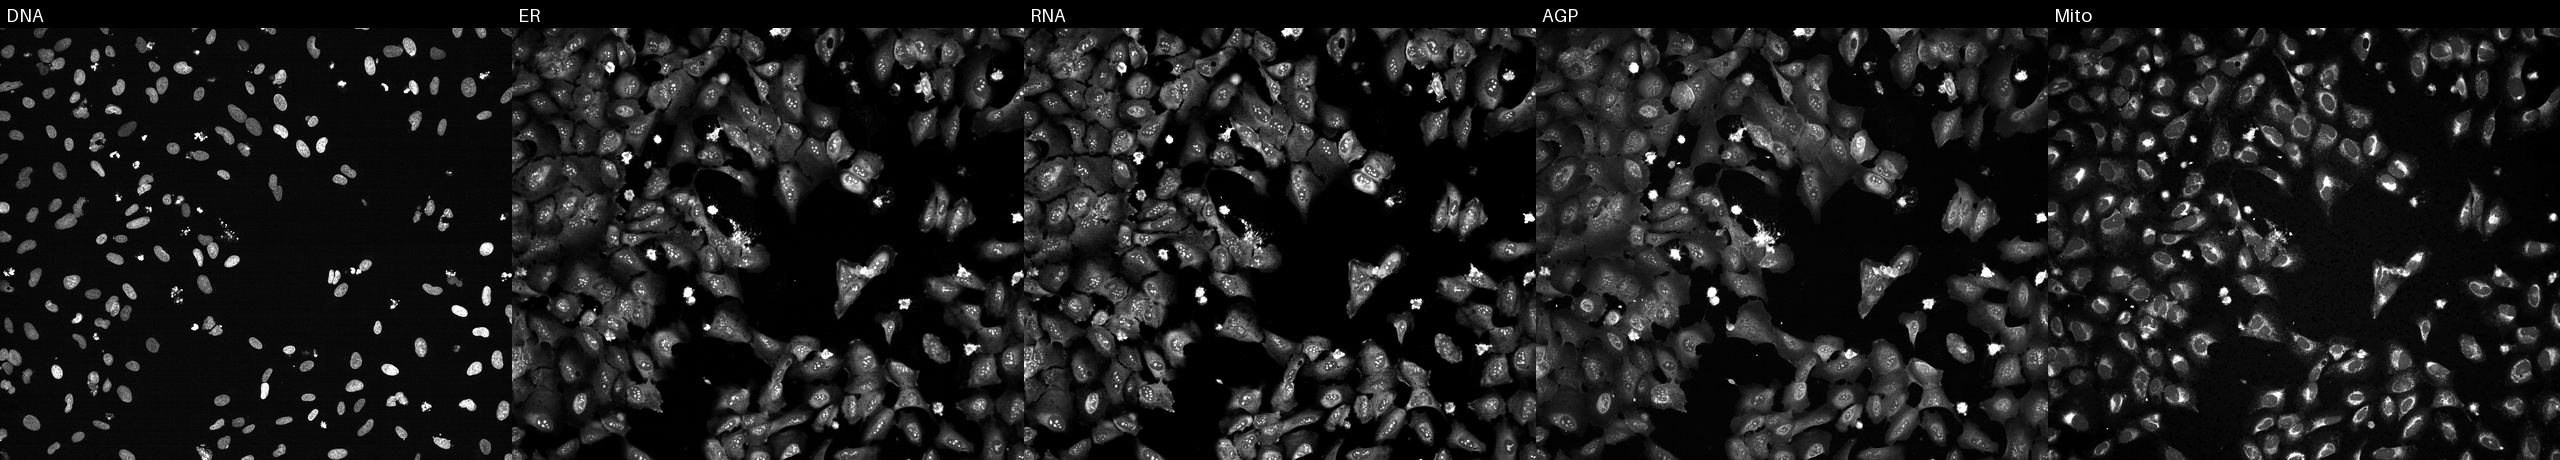
High-content fluorescence microscopy (Cell Painting). Cell line: U2OS. Perturbation: treated with TC-S-7004 (positive-control compound). Channels (left→right): Hoechst 33342, concanavalin A, SYTO 14, phalloidin and WGA, MitoTracker.